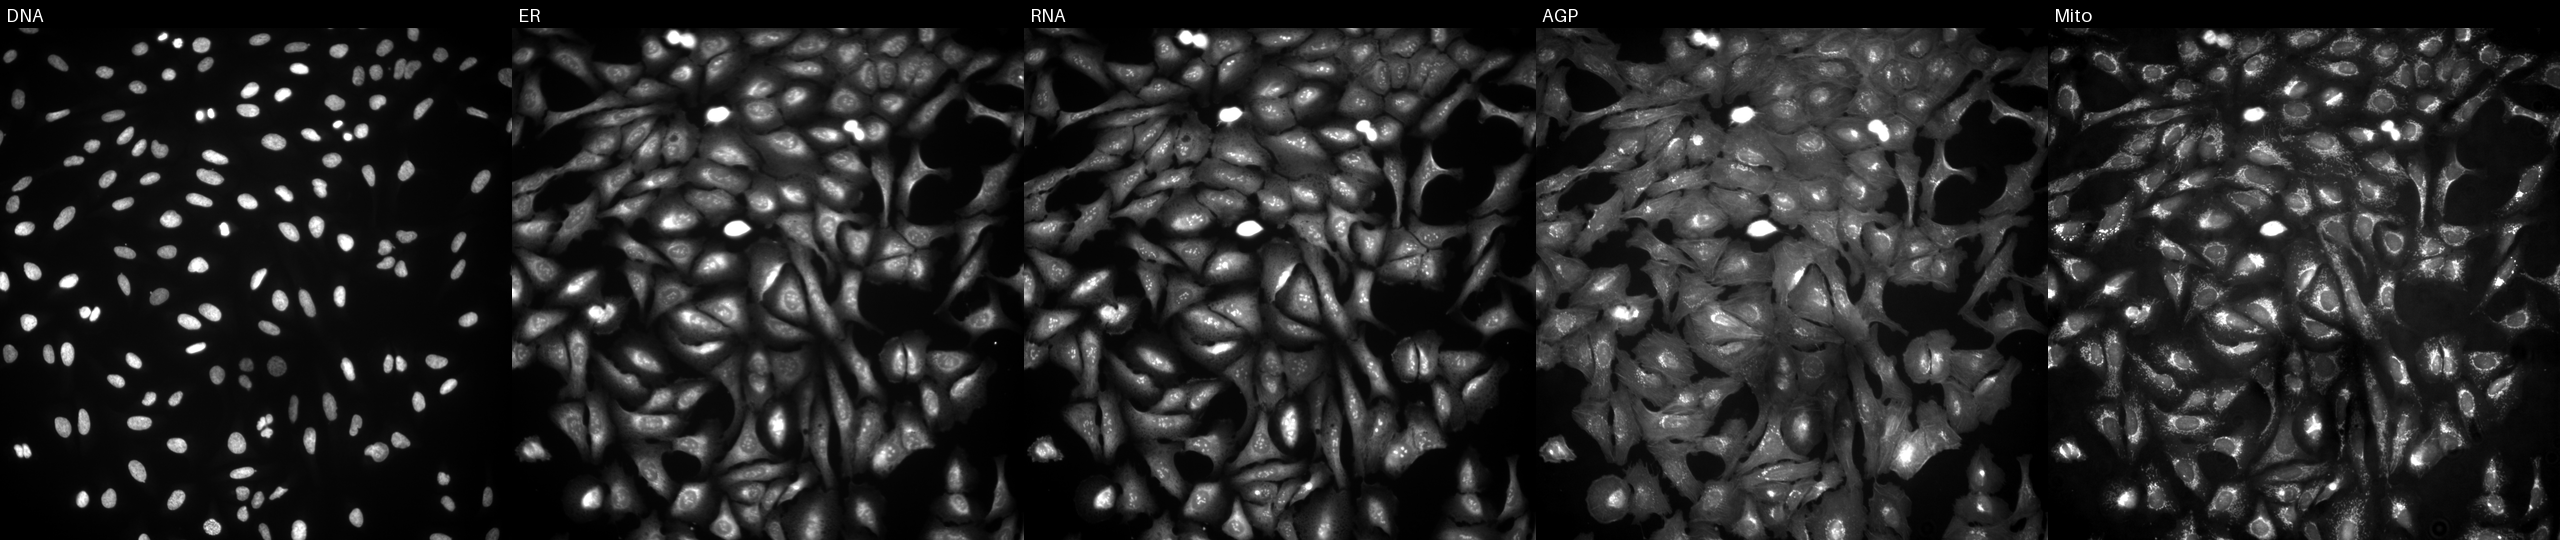
This image strip shows the five Cell Painting channels for a single field of U2OS cells with LHFPL3 overexpressed (ORF) (JUMP id JCP2022_915118). The five panels, left to right, show Hoechst 33342, concanavalin A, SYTO 14, phalloidin and WGA, MitoTracker.